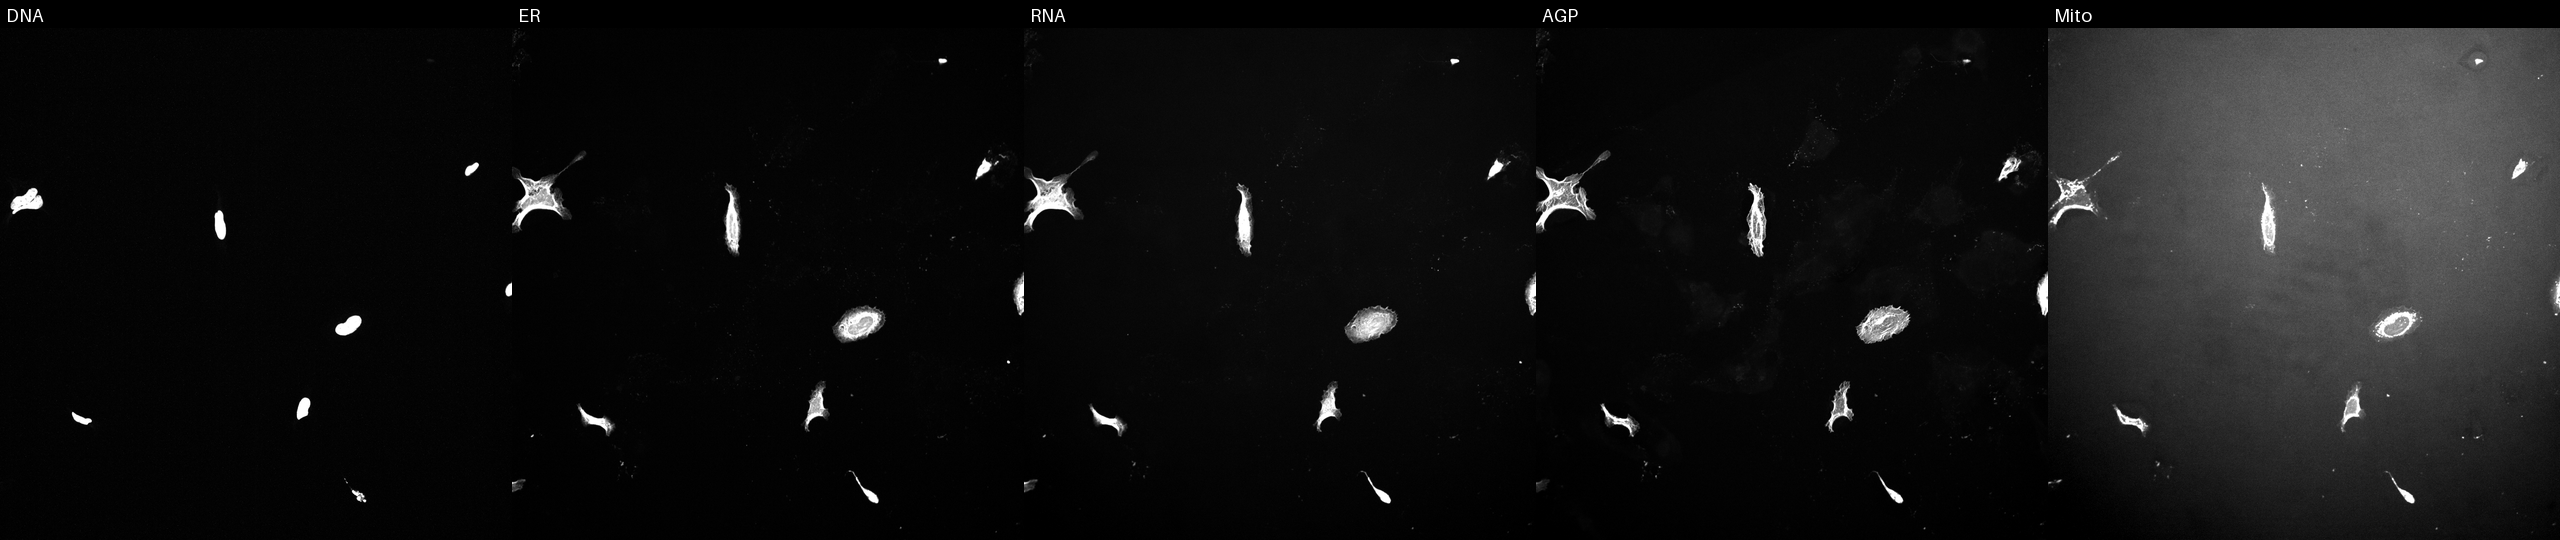
High-content fluorescence microscopy (Cell Painting). Cell line: U2OS. Perturbation: perturbed with a small-molecule compound (InChIKey VXBAJLGYBMTJCY-UHFFFAOYSA-N) (JUMP id JCP2022_096865). Panels show, left to right, DNA (nuclei); ER (endoplasmic reticulum); RNA (nucleoli and cytoplasmic RNA); AGP (actin cytoskeleton, Golgi, and plasma membrane); Mito (mitochondria).